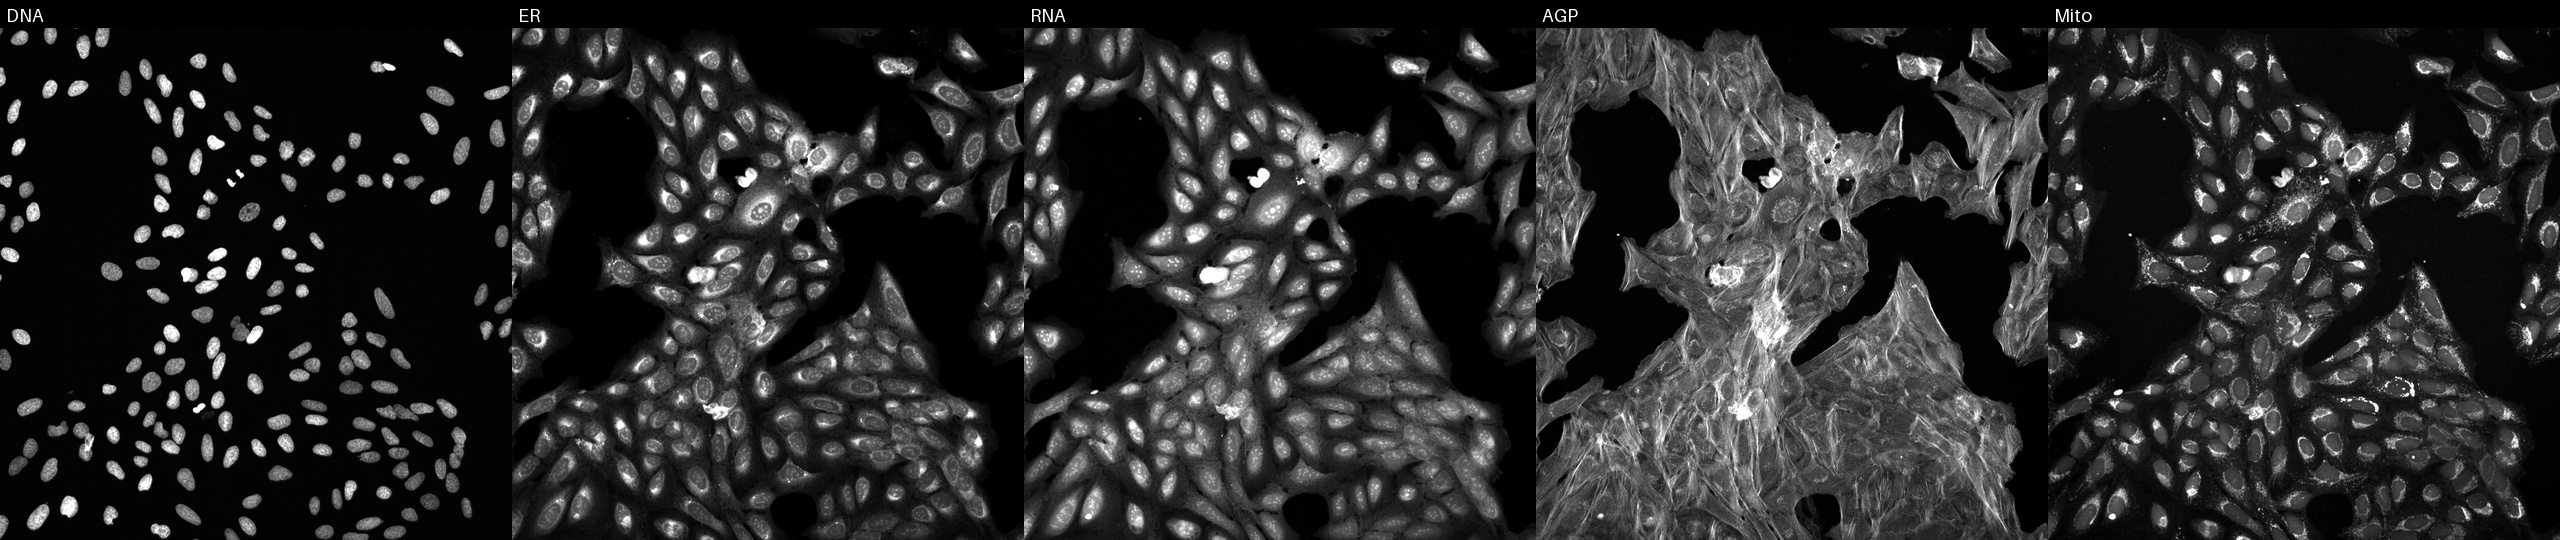
Five-channel Cell Painting image of U2OS cells treated with DMSO vehicle only (negative control) (JUMP id JCP2022_033924). From left to right: Hoechst 33342, concanavalin A, SYTO 14, phalloidin and WGA, MitoTracker.